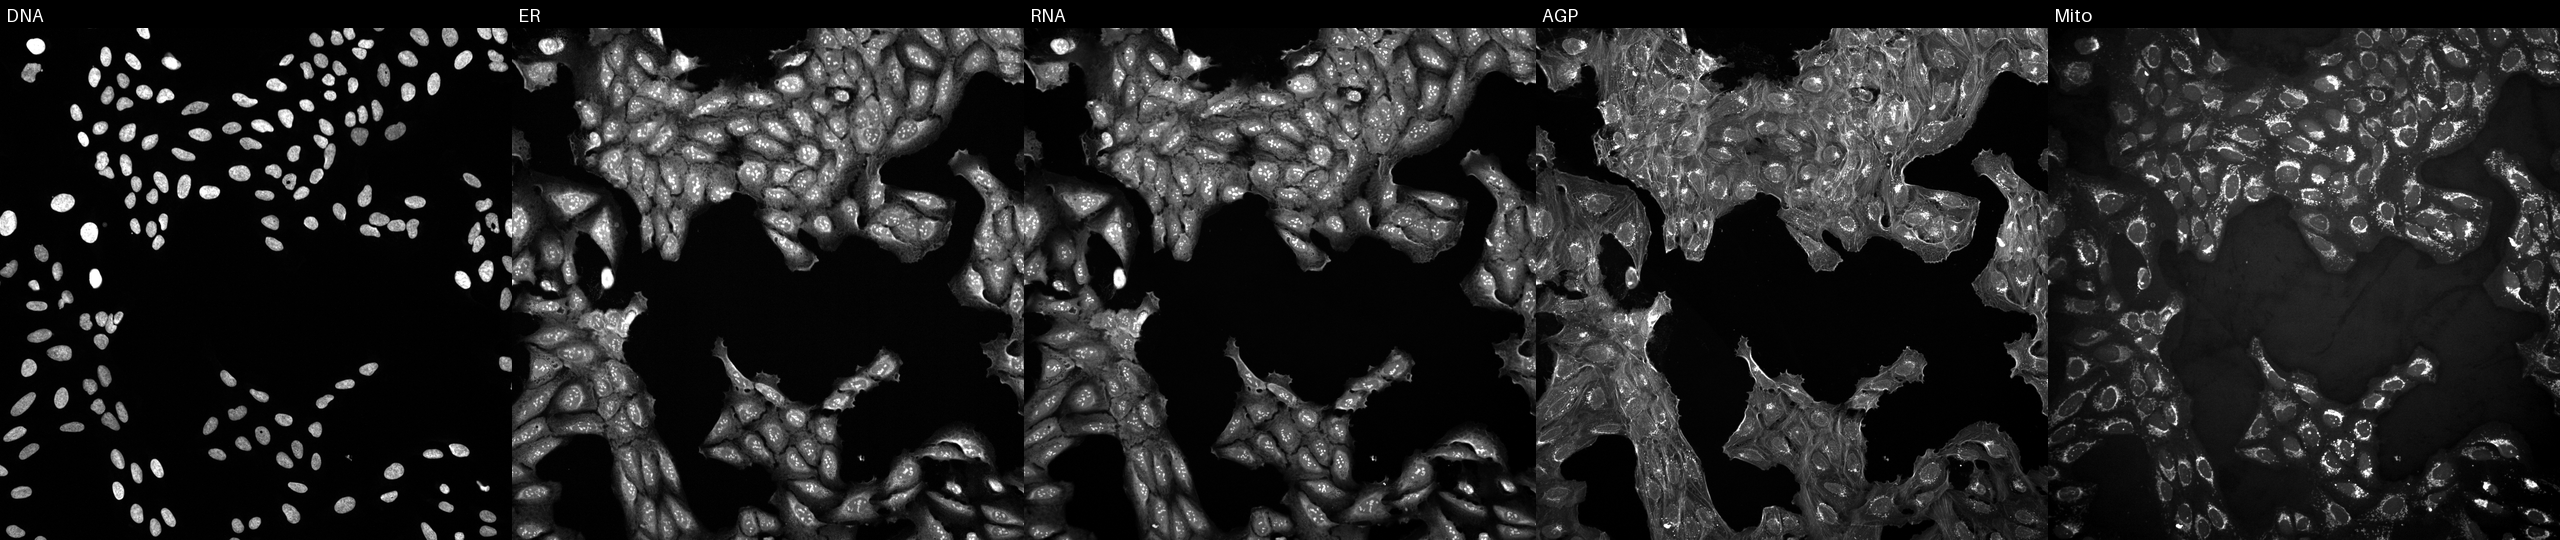
From left to right: DNA (nuclei); ER (endoplasmic reticulum); RNA (nucleoli and cytoplasmic RNA); AGP (actin cytoskeleton, Golgi, and plasma membrane); Mito (mitochondria). U2OS osteosarcoma cells treated with a small-molecule compound (InChIKey NCUSQELWNNSHRU-UHFFFAOYSA-N). Cell Painting assay, JUMP-CP dataset.